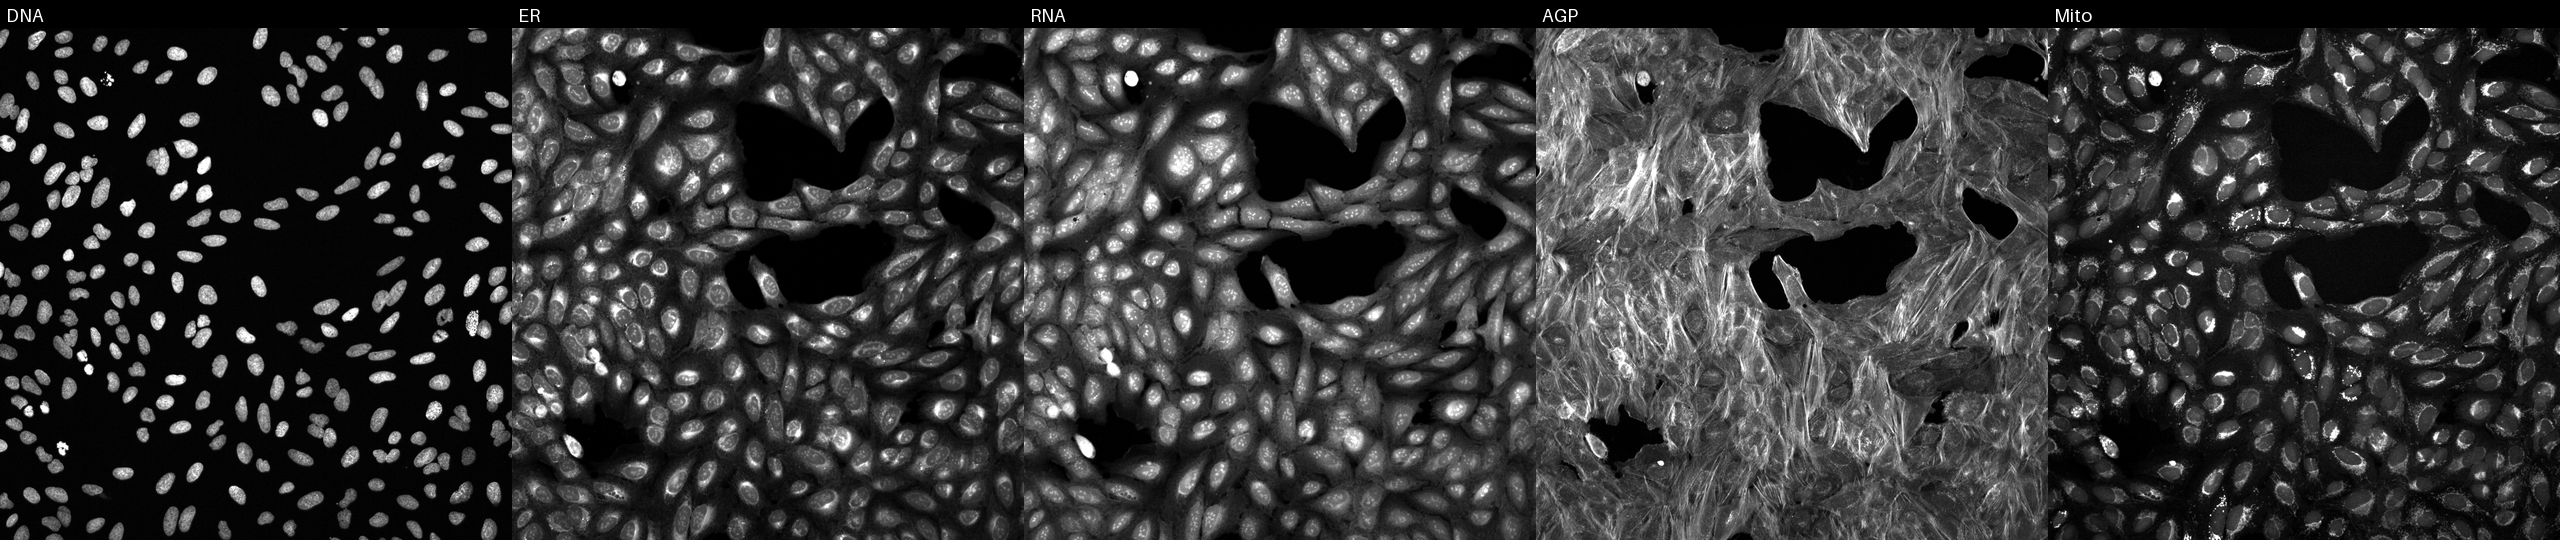
Five-channel Cell Painting image of U2OS cells treated with a small-molecule compound (InChIKey QIHBWVVVRYYYRO-UHFFFAOYSA-N) (JUMP id JCP2022_073628). Channels (left→right): DNA, ER, RNA, AGP, and Mito. Source 6, plate 110000293081, well H16.